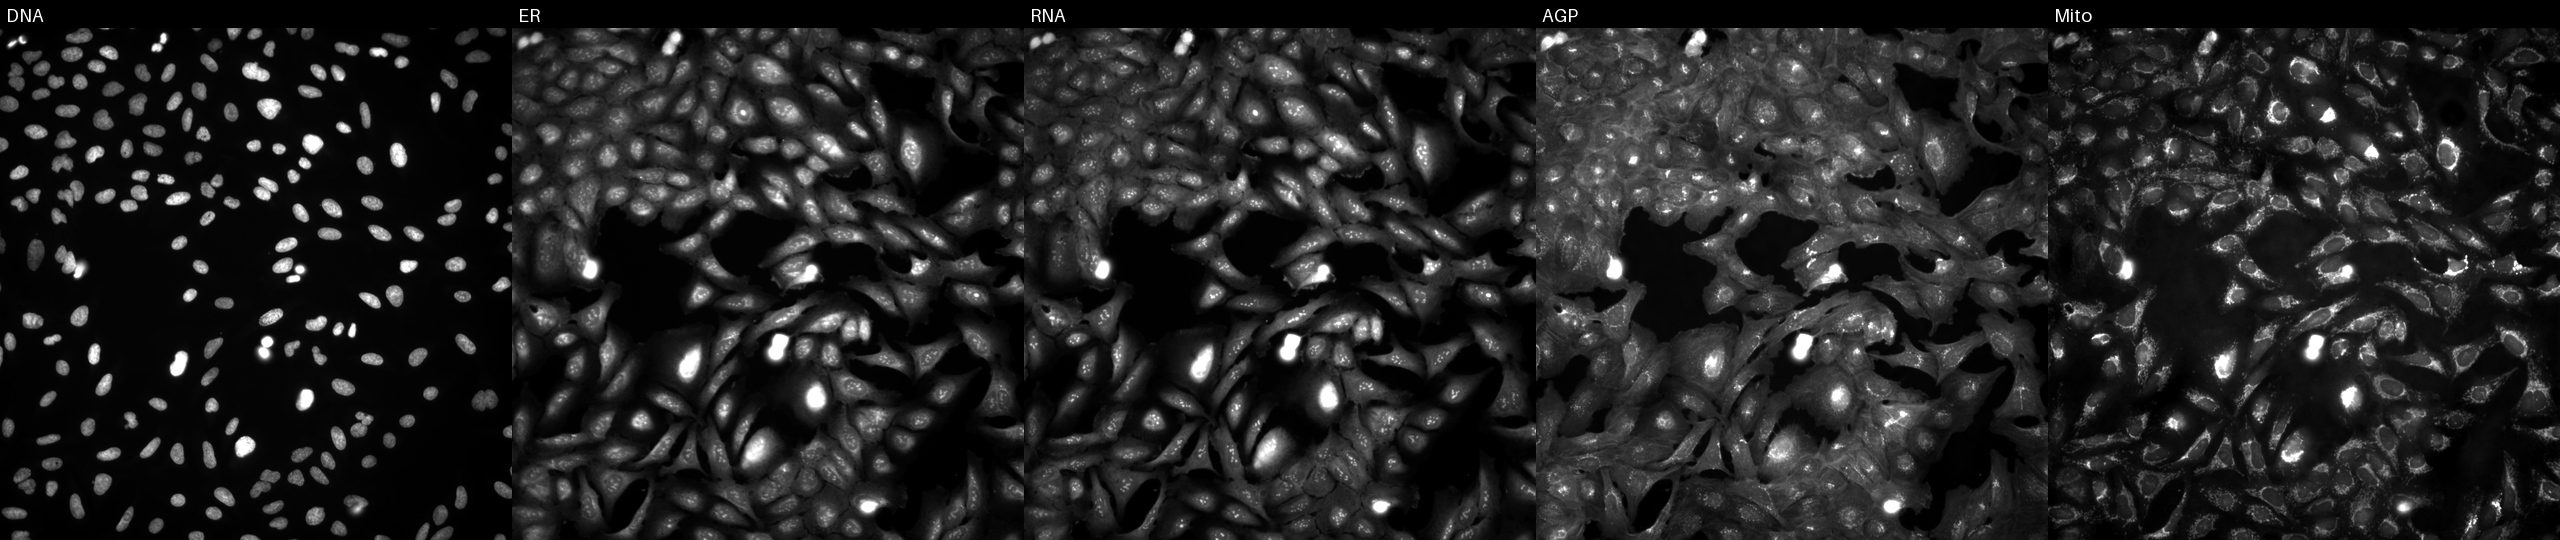
JUMP Cell Painting — ORF plate. U2OS cells in an empty control well (no perturbation). Panels show, left to right, DNA, ER, RNA, AGP, and Mito.